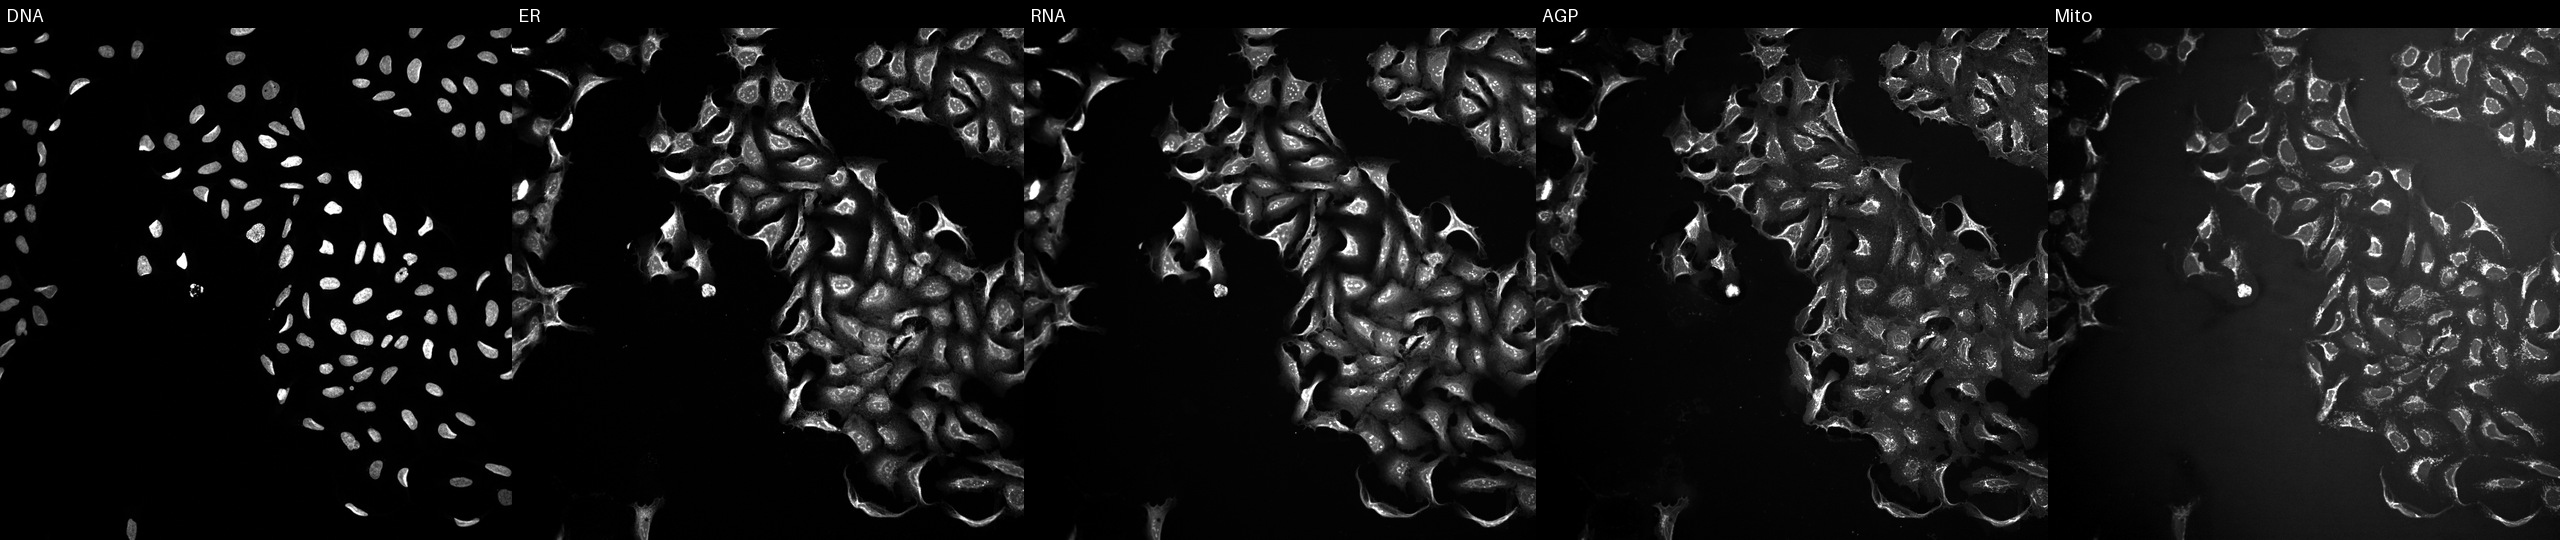
U2OS cells, Cell Painting assay, treated with a small-molecule compound (InChIKey AFJRDFWMXUECEW-UHFFFAOYSA-N) (JUMP id JCP2022_001036). Panels show, left to right, DNA (nuclei); ER (endoplasmic reticulum); RNA (nucleoli and cytoplasmic RNA); AGP (actin cytoskeleton, Golgi, and plasma membrane); Mito (mitochondria). Each panel is percentile-stretched 16-bit fluorescence.